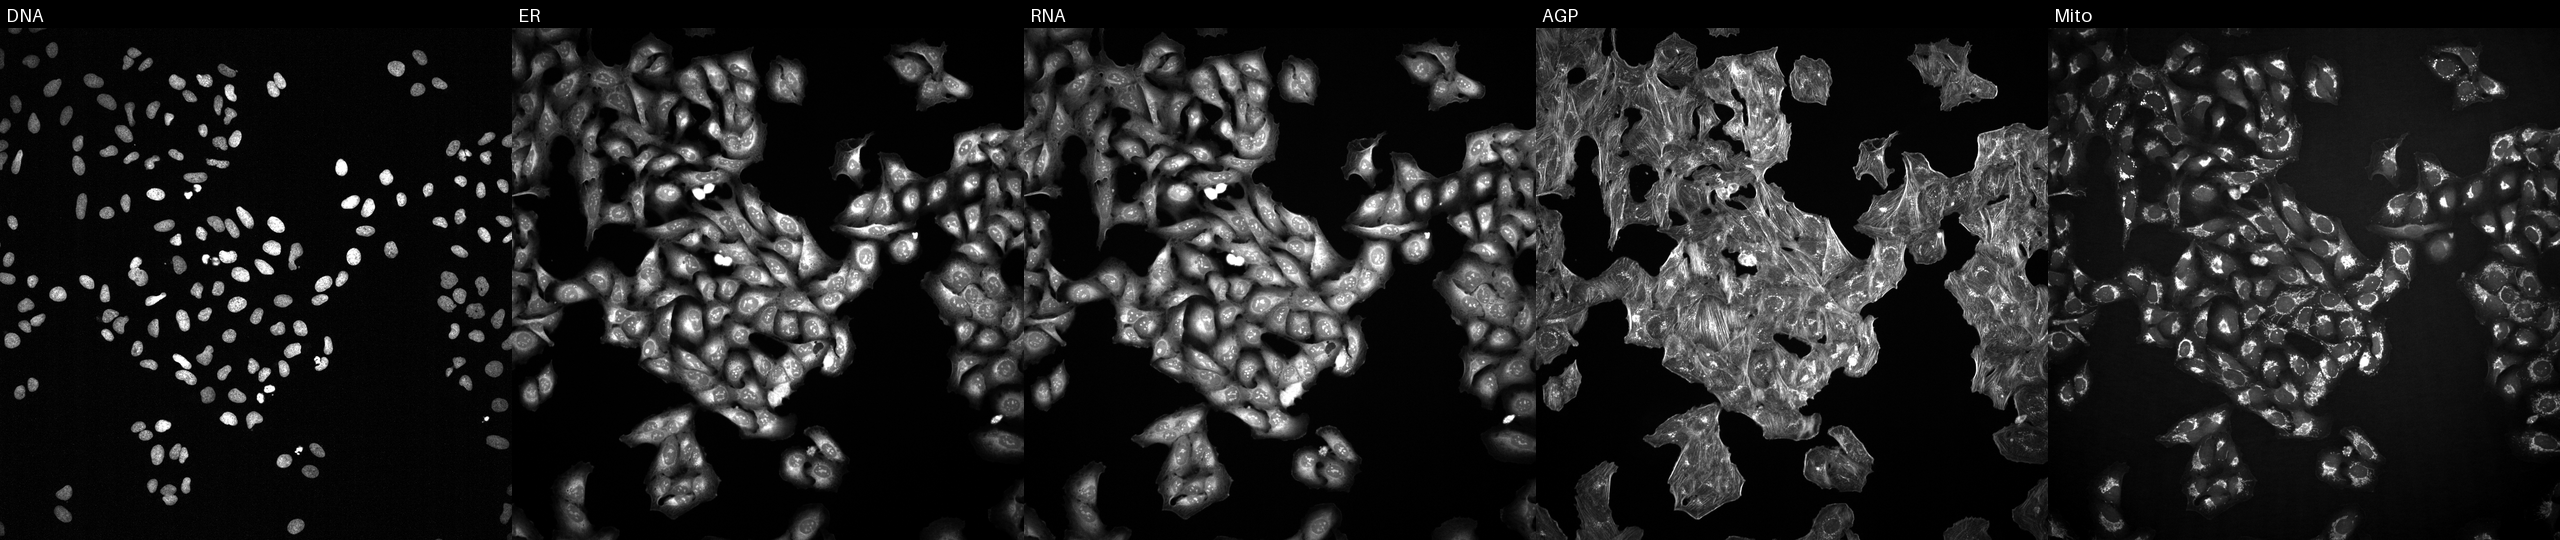
U2OS cells, Cell Painting assay, exposed to the positive-control compound NVS-PAK1-1 (JUMP id JCP2022_064022). The five panels, left to right, show DNA (nuclei); ER (endoplasmic reticulum); RNA (nucleoli and cytoplasmic RNA); AGP (actin cytoskeleton, Golgi, and plasma membrane); Mito (mitochondria). Each panel is percentile-stretched 16-bit fluorescence.